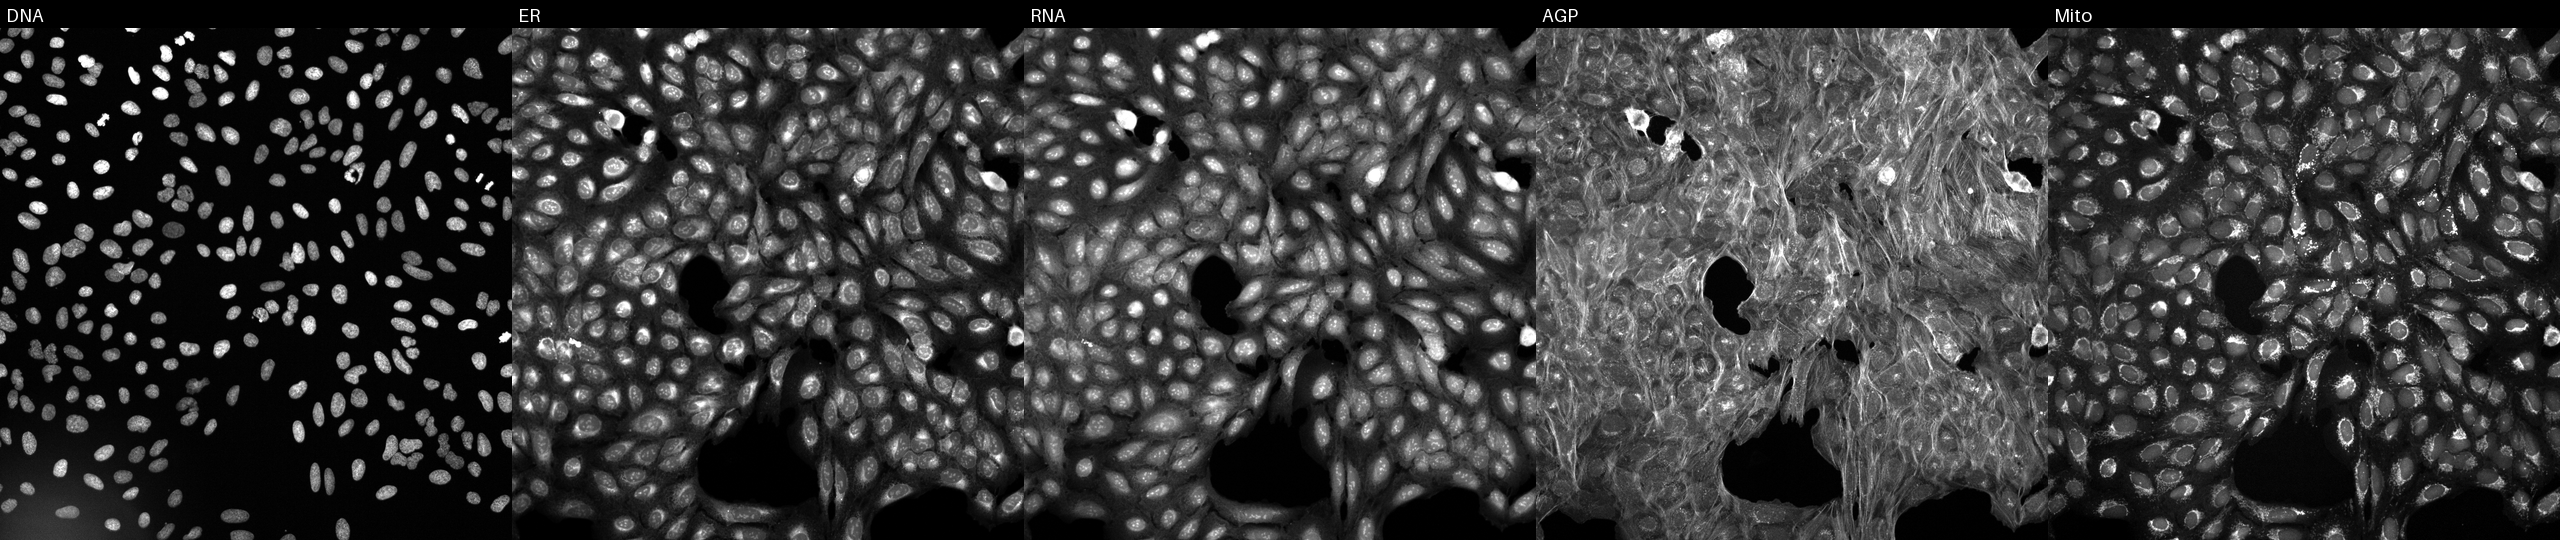
Five-channel Cell Painting image of U2OS cells treated with DMSO vehicle only (negative control). Panels show, left to right, DNA (nuclei); ER (endoplasmic reticulum); RNA (nucleoli and cytoplasmic RNA); AGP (actin cytoskeleton, Golgi, and plasma membrane); Mito (mitochondria).